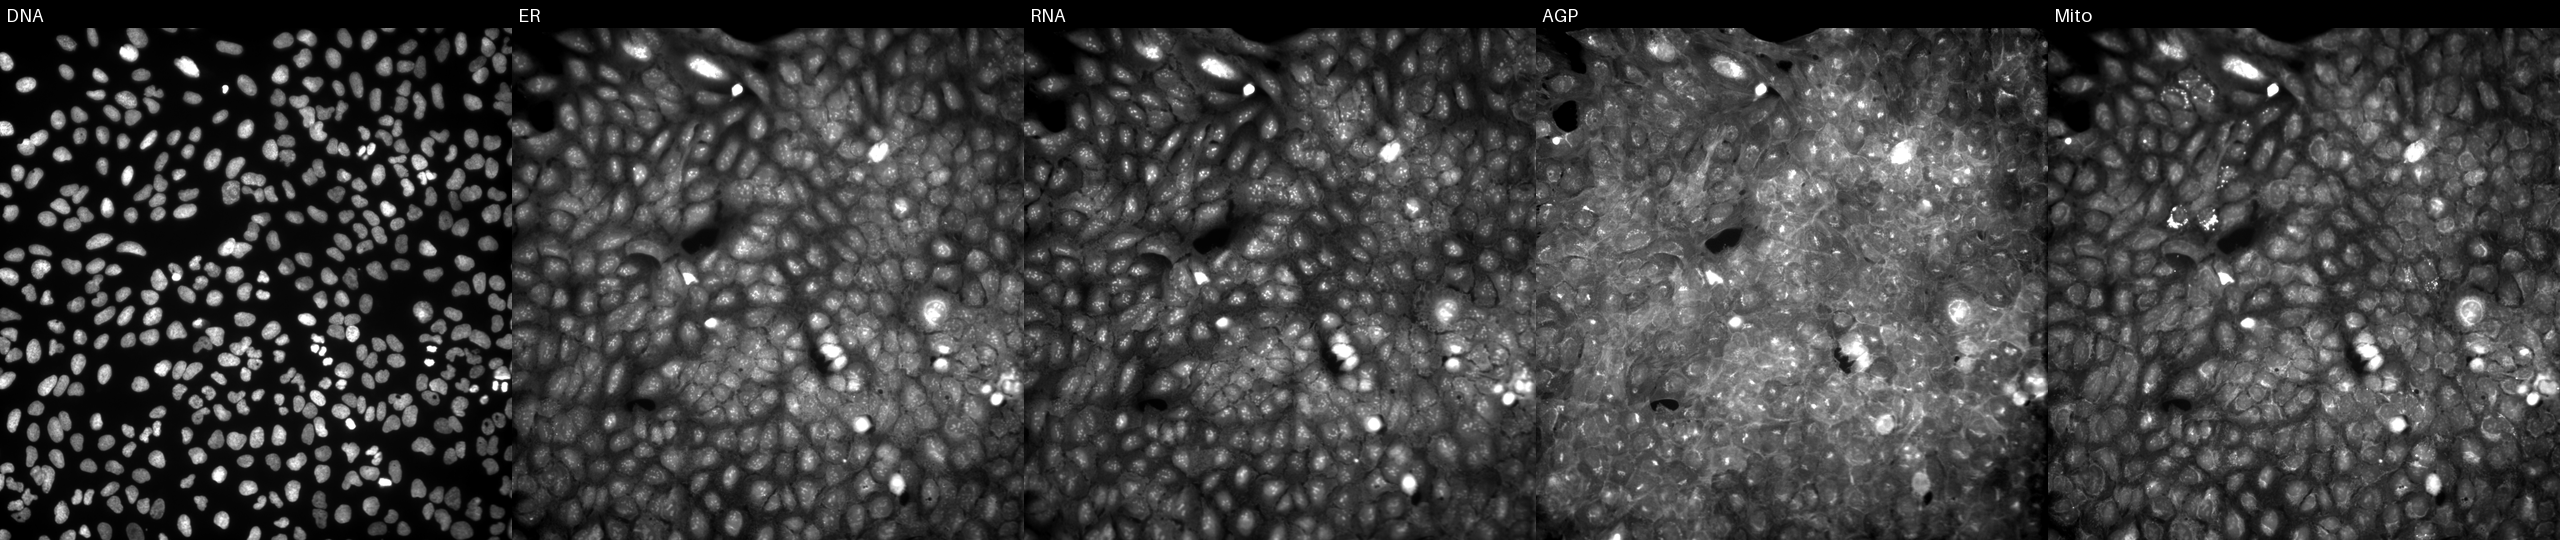
Panels show, left to right, Hoechst 33342, concanavalin A, SYTO 14, phalloidin and WGA, MitoTracker. U2OS osteosarcoma cells treated with a small-molecule compound (InChIKey TUHCAHXCEVWUGE-UHFFFAOYSA-N) [SMILES: CCOc1ccc(C(=O)Nc2ccc3nn(-c4ccc(OC)c(Cl)c4)nc3c2)cc1[N+](=O)[O-]]. Cell Painting assay, JUMP-CP dataset.